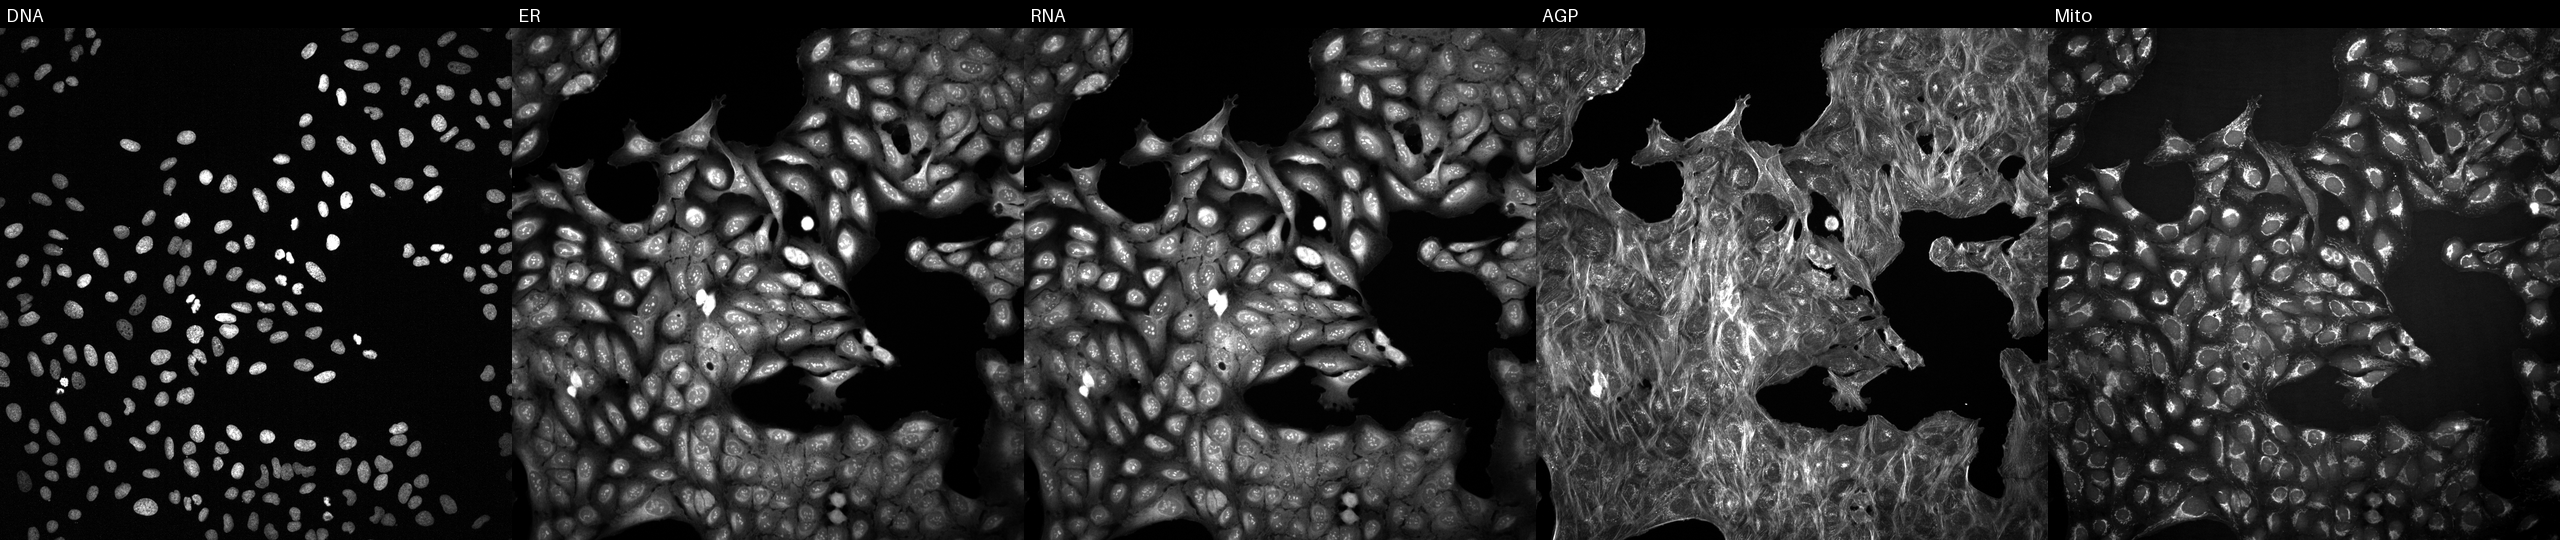
U2OS cells, Cell Painting assay, with an unidentified perturbation (not annotated in JUMP metadata). Panels show, left to right, DNA (nuclei); ER (endoplasmic reticulum); RNA (nucleoli and cytoplasmic RNA); AGP (actin cytoskeleton, Golgi, and plasma membrane); Mito (mitochondria). Each panel is percentile-stretched 16-bit fluorescence.